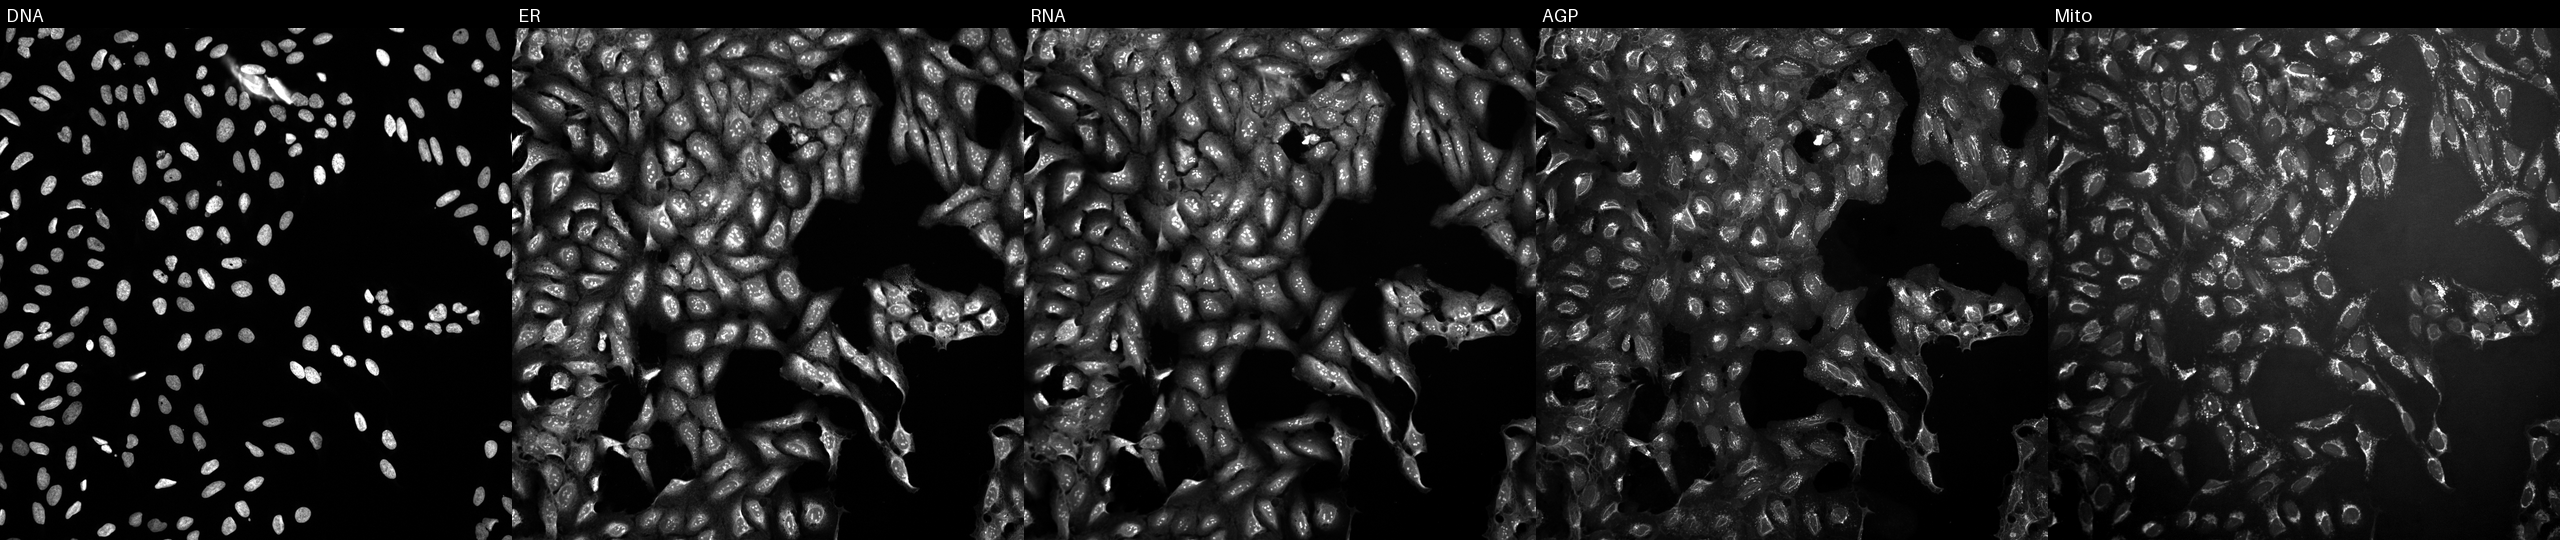
Five-channel Cell Painting image of U2OS cells exposed to a small-molecule compound (InChIKey OJLOPKGSLYJEMD-UHFFFAOYSA-N). Channels (left→right): DNA, ER, RNA, AGP, and Mito. Source 10, plate Dest210803-153958, well E09.